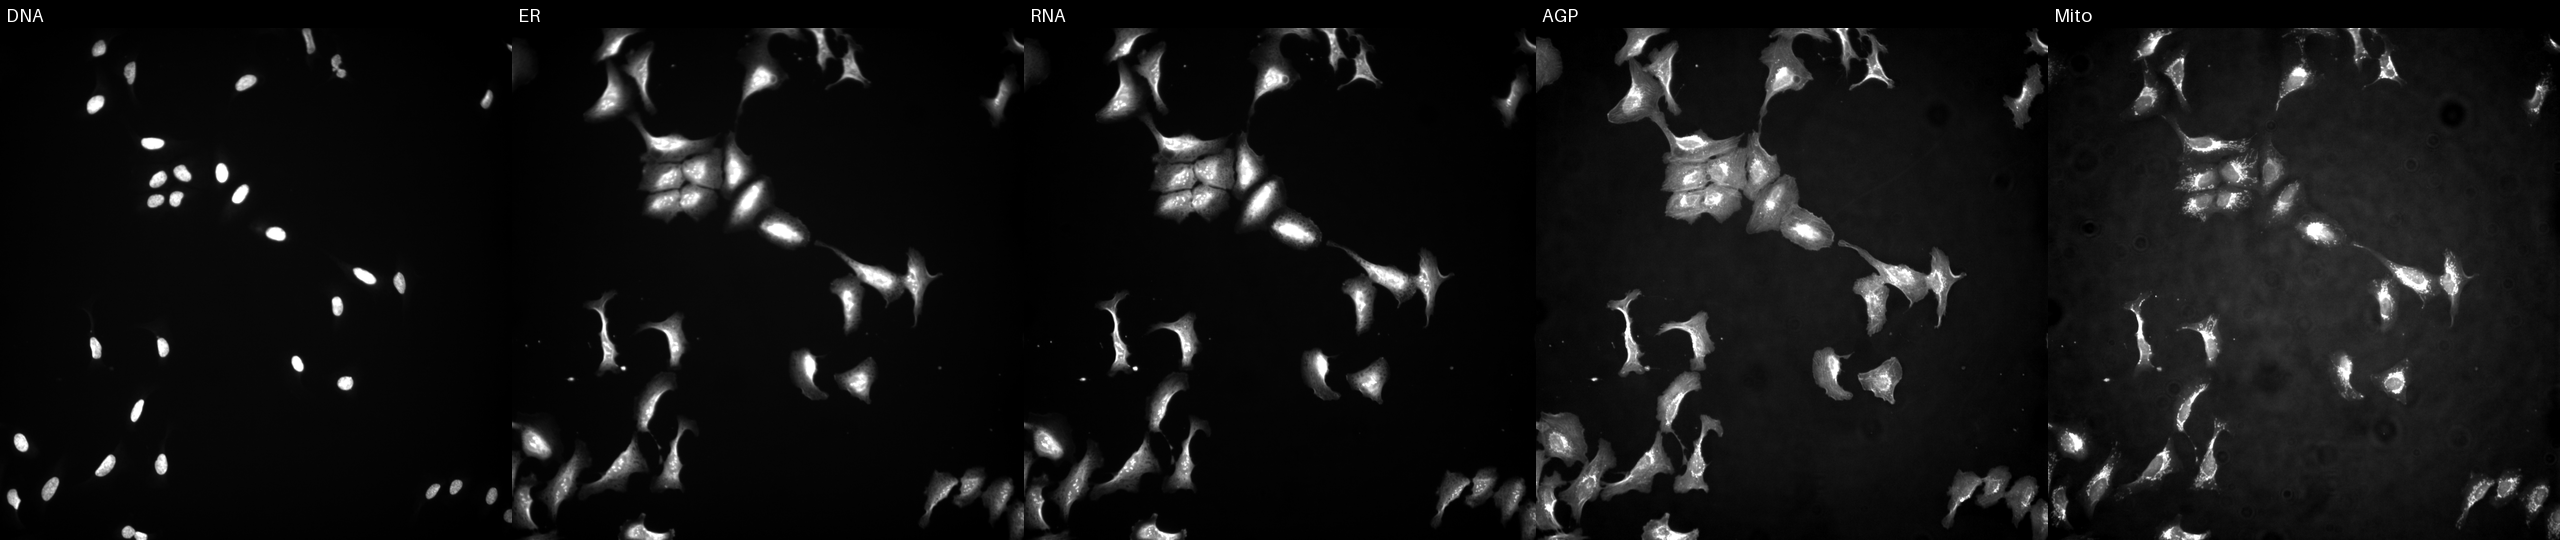
Five-channel Cell Painting image of U2OS cells overexpressing GATA1 via ORF transduction (JUMP id JCP2022_910101). Panels show, left to right, Hoechst 33342, concanavalin A, SYTO 14, phalloidin and WGA, MitoTracker. Source 4, plate BR00117035, well P06.